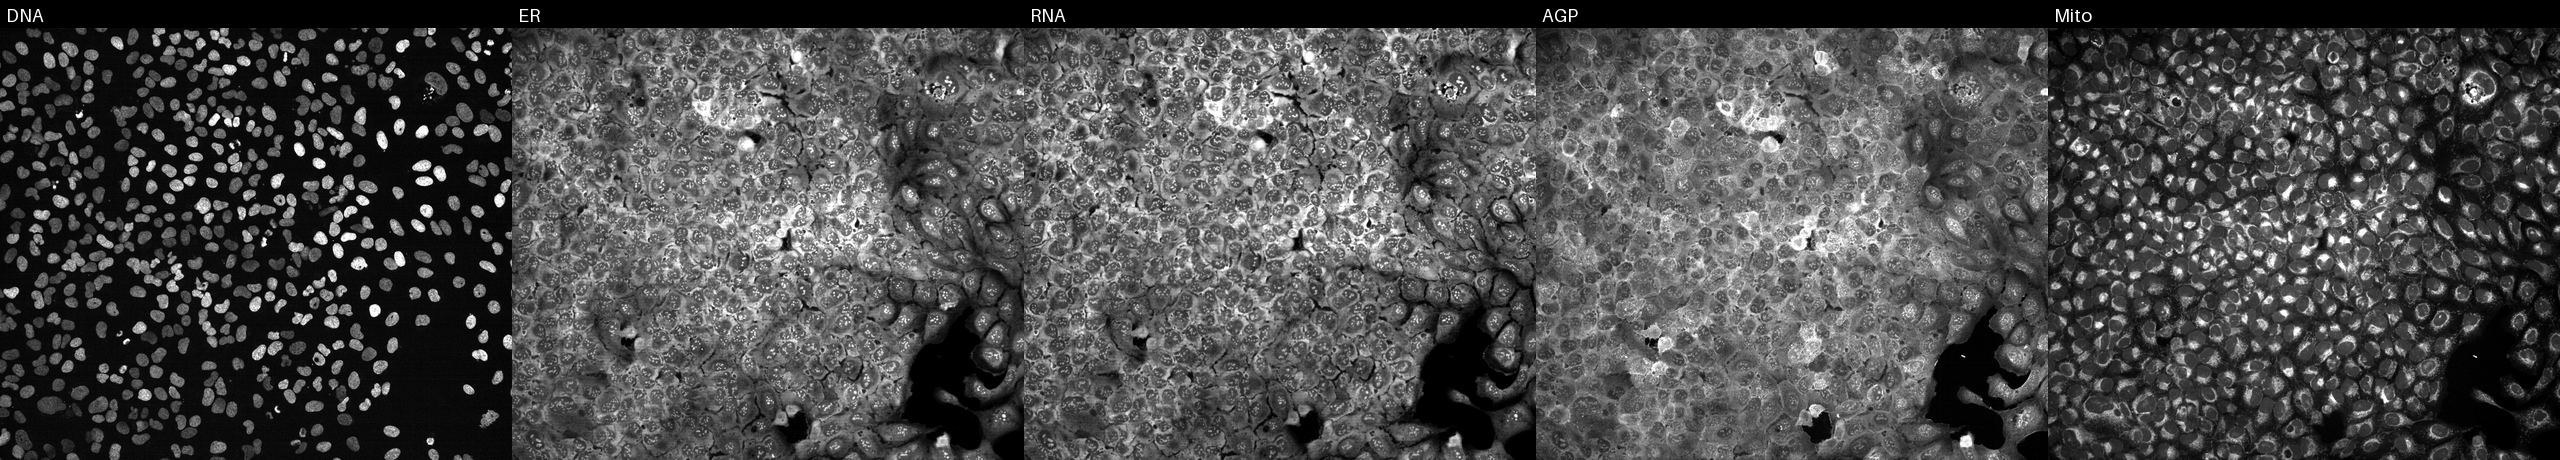
JUMP Cell Painting — CRISPR plate. U2OS cells following CRISPR knockout of OSBPL10 (JUMP id JCP2022_804814). The five panels, left to right, show Hoechst 33342, concanavalin A, SYTO 14, phalloidin and WGA, MitoTracker.